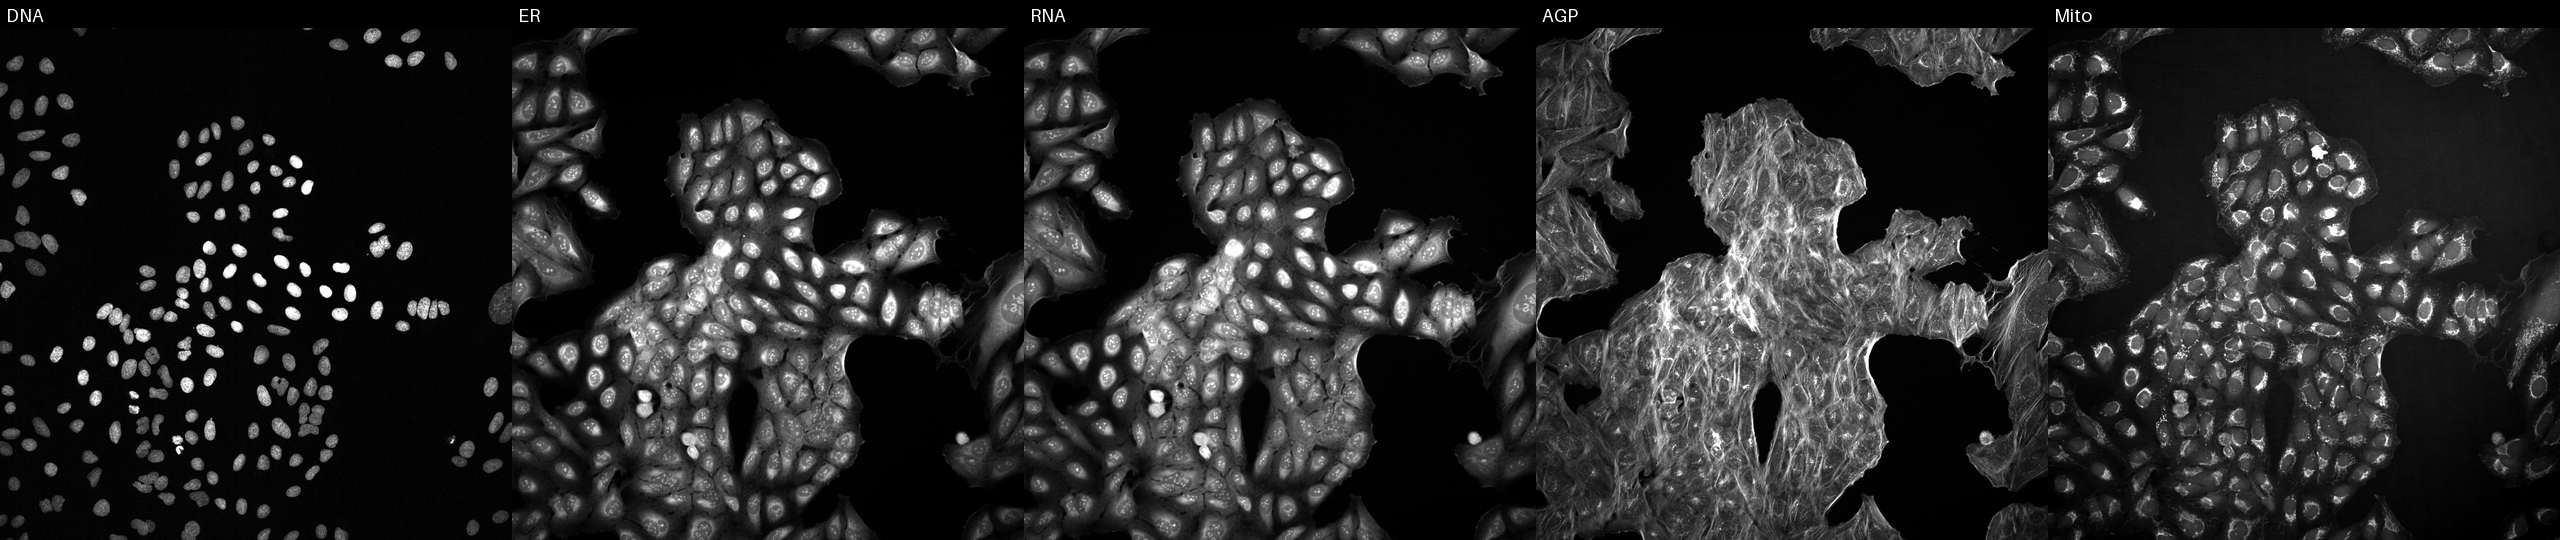
Five-channel Cell Painting image of U2OS cells exposed to DMSO alone as a negative control (JUMP id JCP2022_033924). From left to right: DNA, ER, RNA, AGP, and Mito.